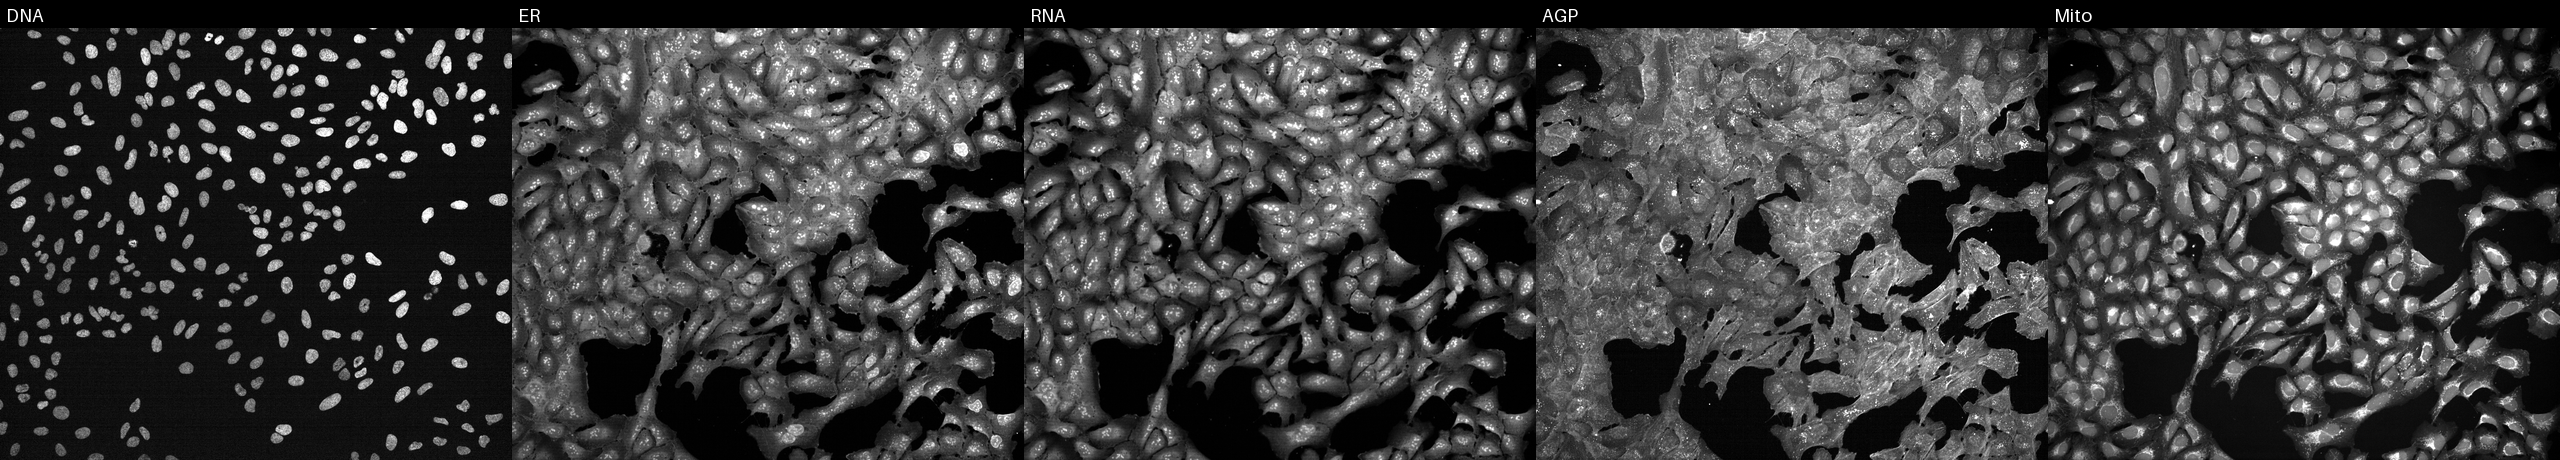
U2OS cells, Cell Painting assay, exposed to a small-molecule compound (InChIKey QQGWEXFLMJGCAL-UHFFFAOYSA-N) [SMILES: Cc1ccc(Sc2cncc3sc(C(N)=O)cc23)cc1]. From left to right: DNA (nuclei); ER (endoplasmic reticulum); RNA (nucleoli and cytoplasmic RNA); AGP (actin cytoskeleton, Golgi, and plasma membrane); Mito (mitochondria). Each panel is percentile-stretched 16-bit fluorescence. Source 7, plate CP2-SC1-25, well J05.